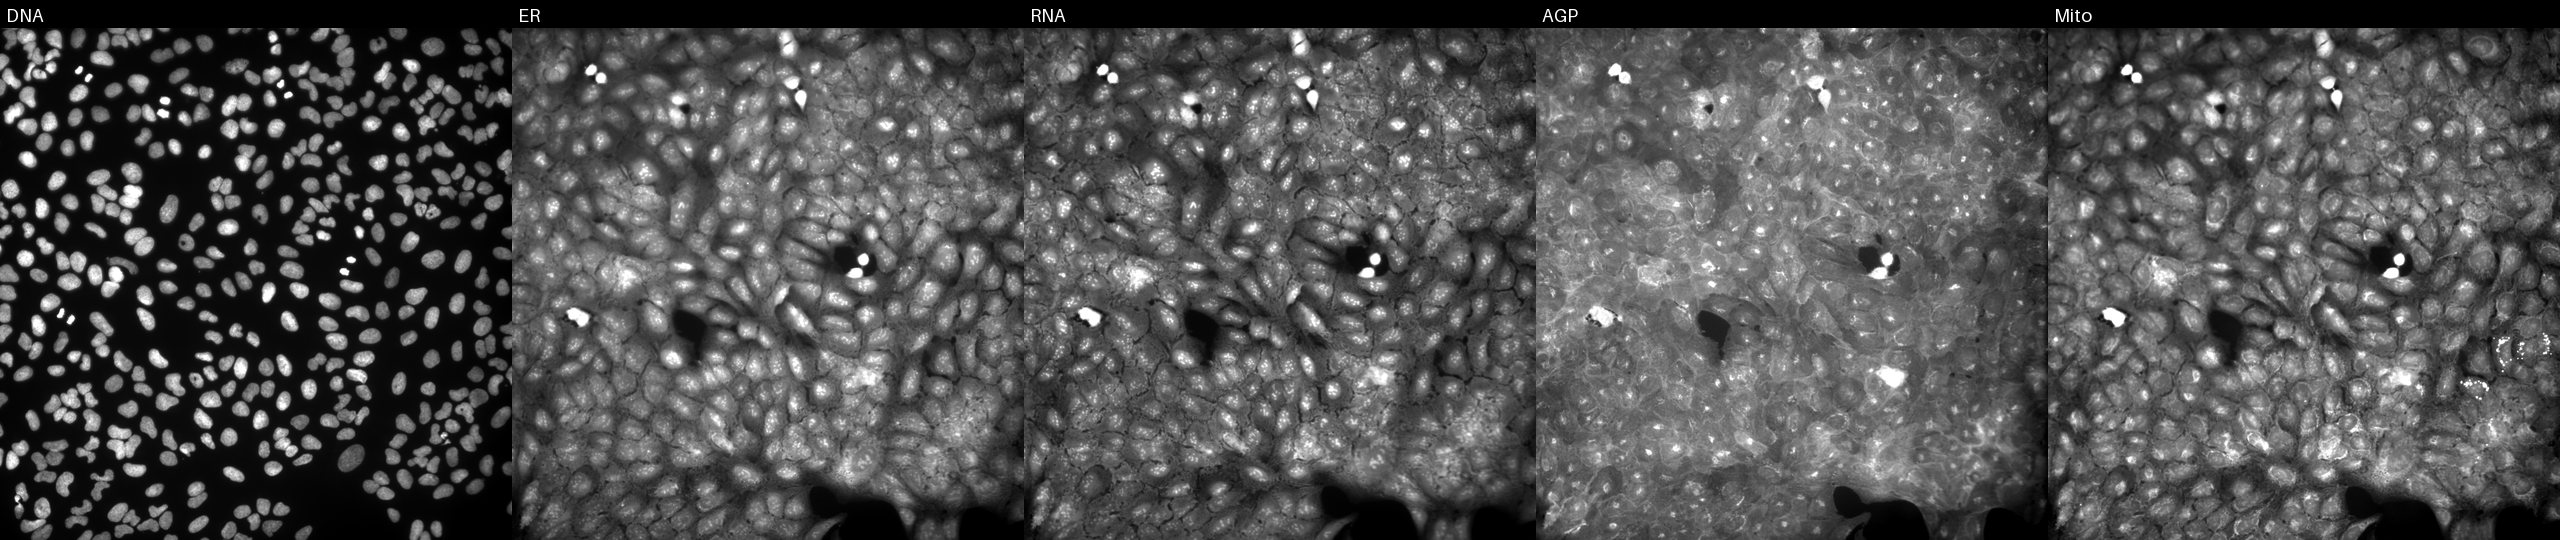
From left to right: Hoechst 33342, concanavalin A, SYTO 14, phalloidin and WGA, MitoTracker. U2OS osteosarcoma cells treated with a small-molecule compound (InChIKey UWAAPSLFKVWKBR-UHFFFAOYSA-N). Cell Painting assay, JUMP-CP dataset. Source 9, plate GR00003381, well R39.